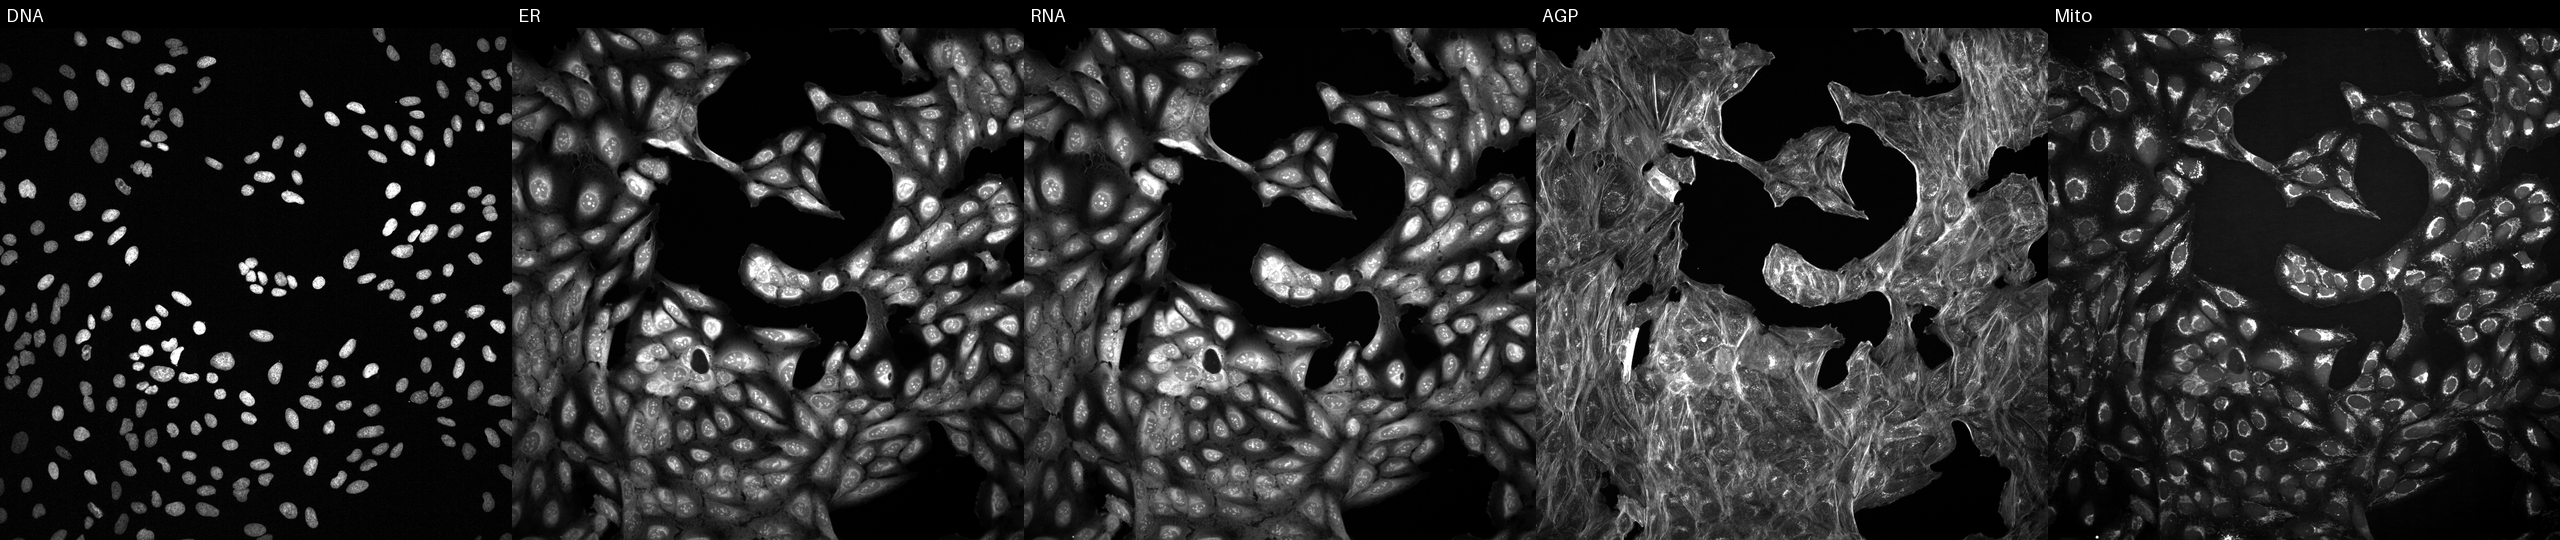
JUMP Cell Painting — COMPOUND plate. U2OS cells exposed to a small-molecule compound (JUMP id JCP2022_104405). From left to right: DNA, ER, RNA, AGP, and Mito.